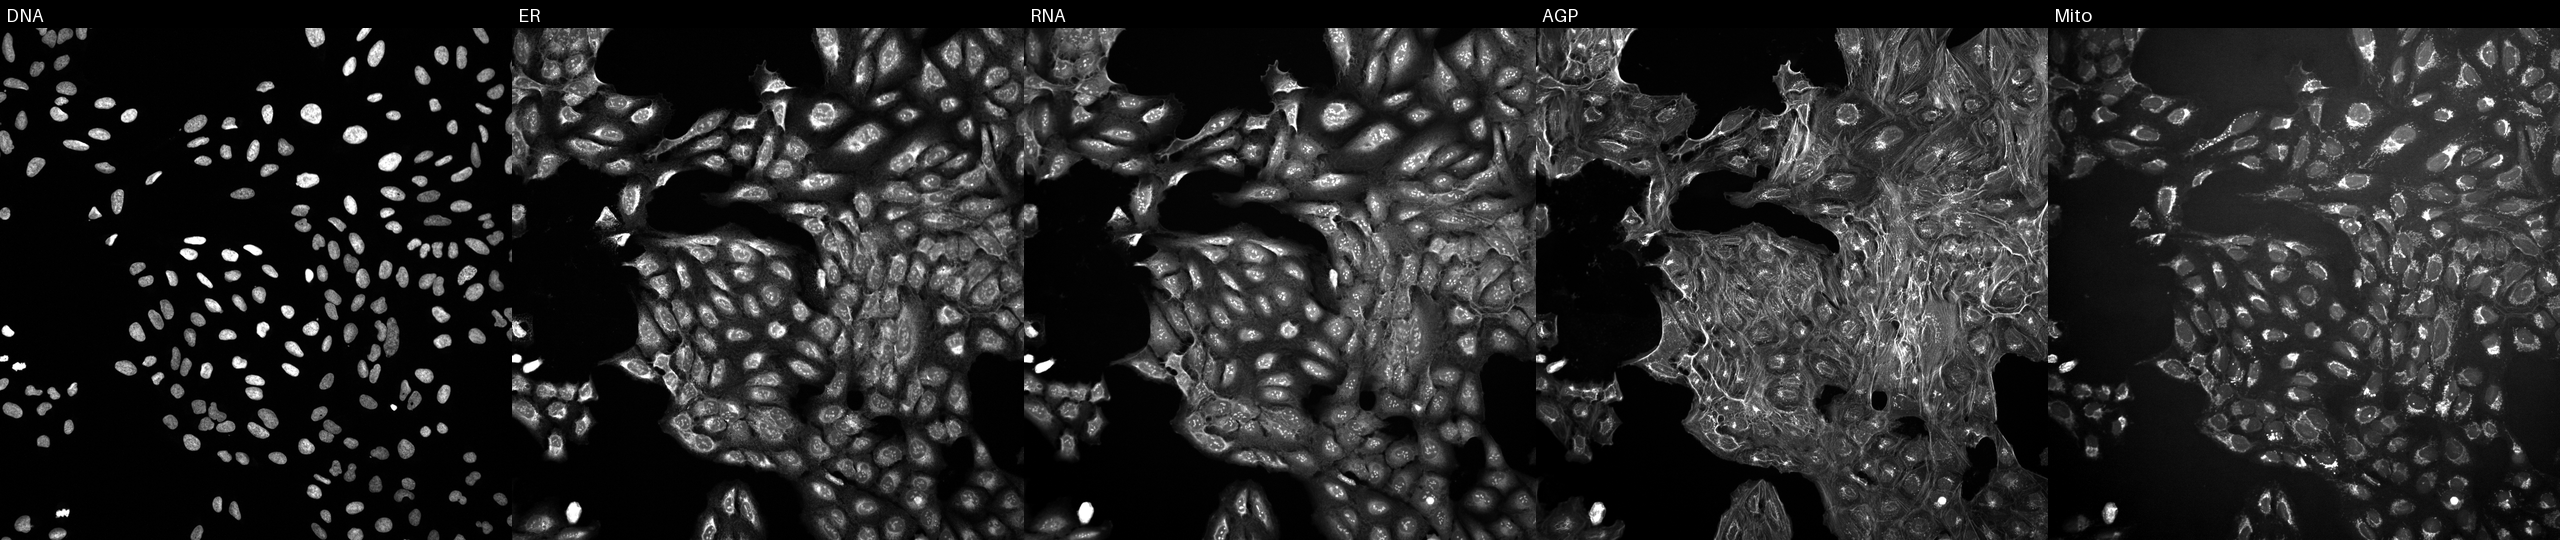
Panels show, left to right, DNA (nuclei); ER (endoplasmic reticulum); RNA (nucleoli and cytoplasmic RNA); AGP (actin cytoskeleton, Golgi, and plasma membrane); Mito (mitochondria). U2OS osteosarcoma cells in an empty control well (no perturbation). Cell Painting assay, JUMP-CP dataset. Source 10, plate Dest210531-152324, well I13.